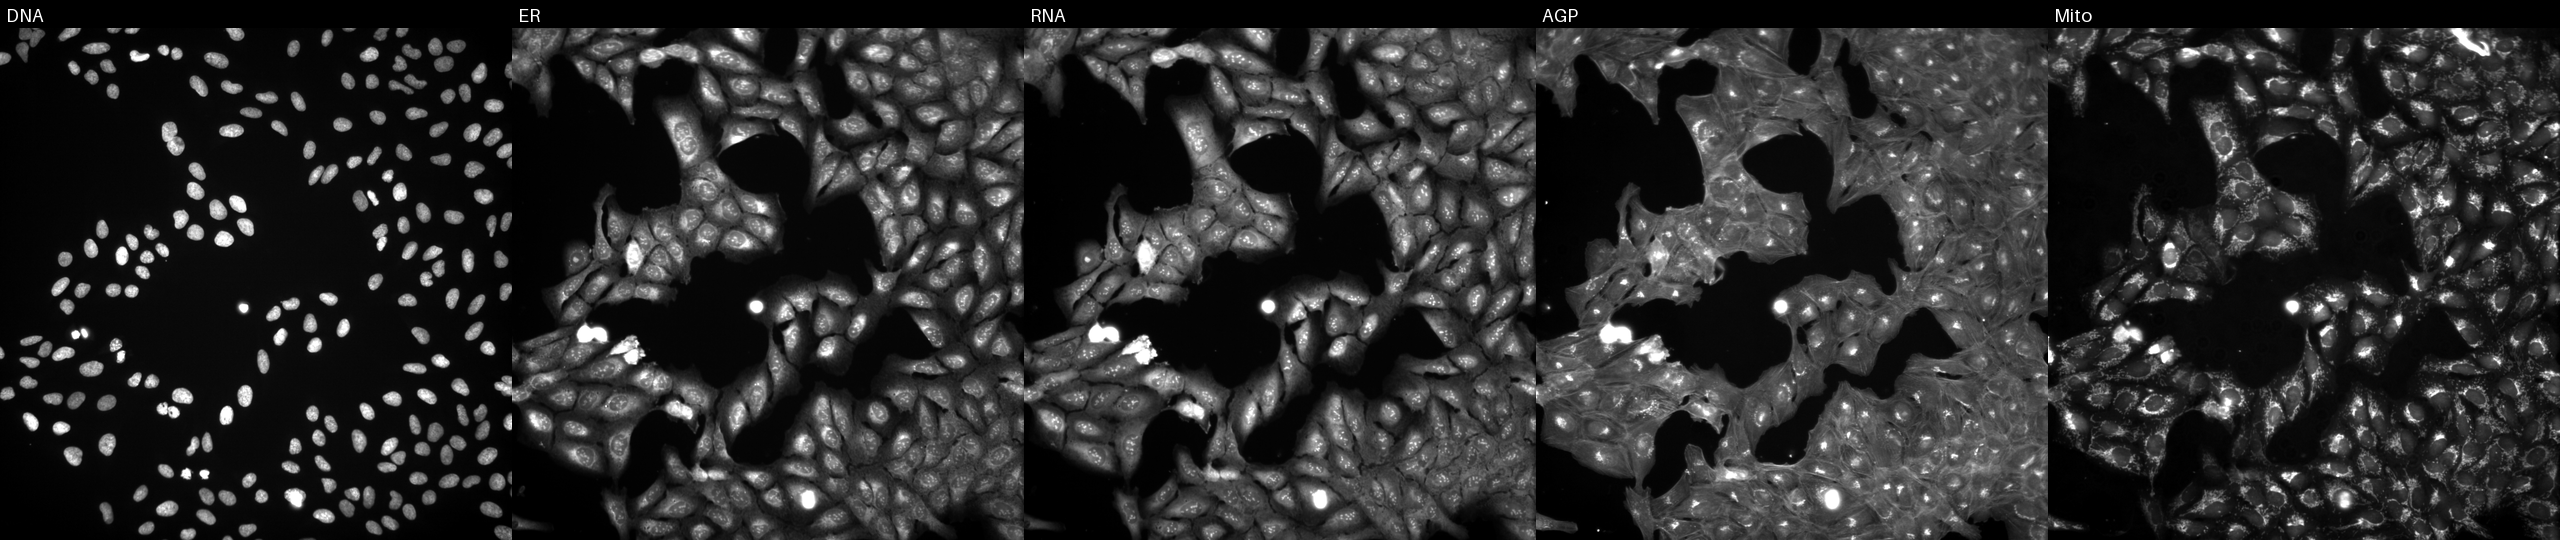
High-content fluorescence microscopy (Cell Painting). Cell line: U2OS. Perturbation: perturbed with a small-molecule compound (JUMP id JCP2022_061437). Panels show, left to right, DNA (nuclei); ER (endoplasmic reticulum); RNA (nucleoli and cytoplasmic RNA); AGP (actin cytoskeleton, Golgi, and plasma membrane); Mito (mitochondria).